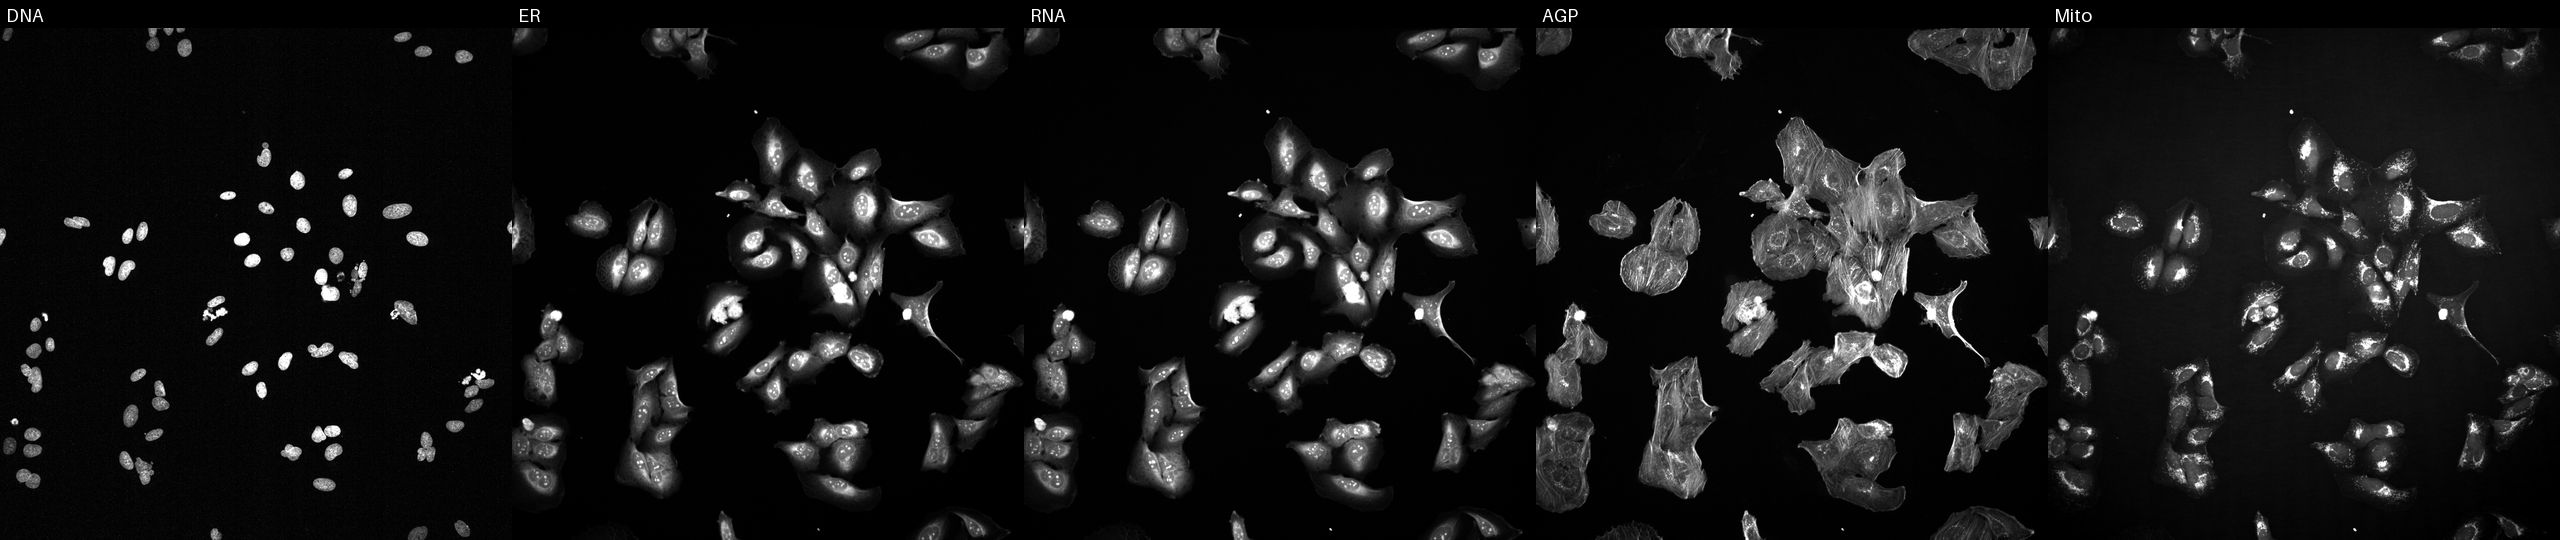
JUMP Cell Painting — COMPOUND plate. U2OS cells exposed to the positive-control compound TC-S-7004. From left to right: DNA (nuclei); ER (endoplasmic reticulum); RNA (nucleoli and cytoplasmic RNA); AGP (actin cytoskeleton, Golgi, and plasma membrane); Mito (mitochondria).